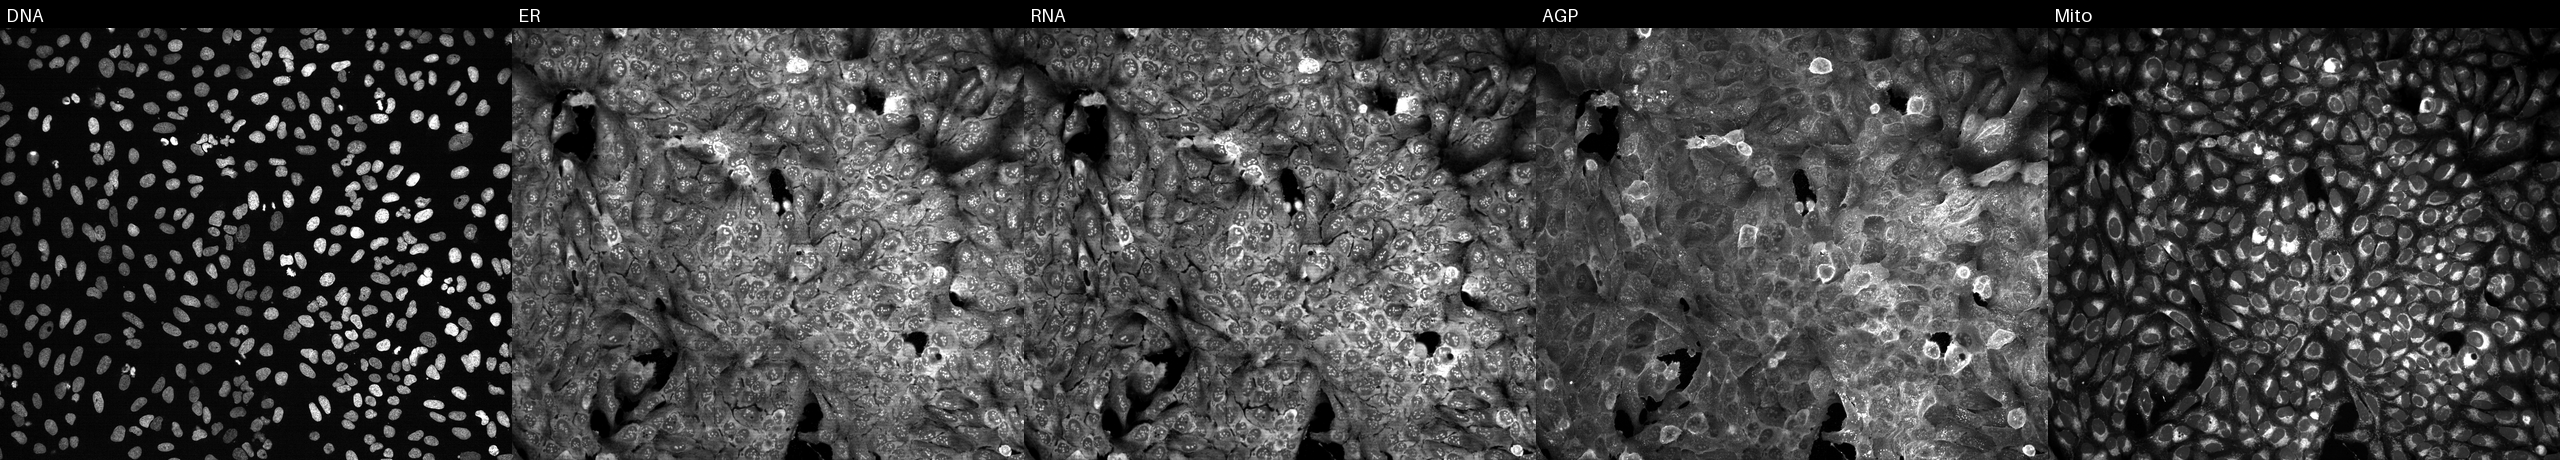
From left to right: DNA (nuclei); ER (endoplasmic reticulum); RNA (nucleoli and cytoplasmic RNA); AGP (actin cytoskeleton, Golgi, and plasma membrane); Mito (mitochondria). U2OS osteosarcoma cells with SIRT2 knocked out by CRISPR. Cell Painting assay, JUMP-CP dataset. Source 13, plate CP-CC9-R6-19, well N06.